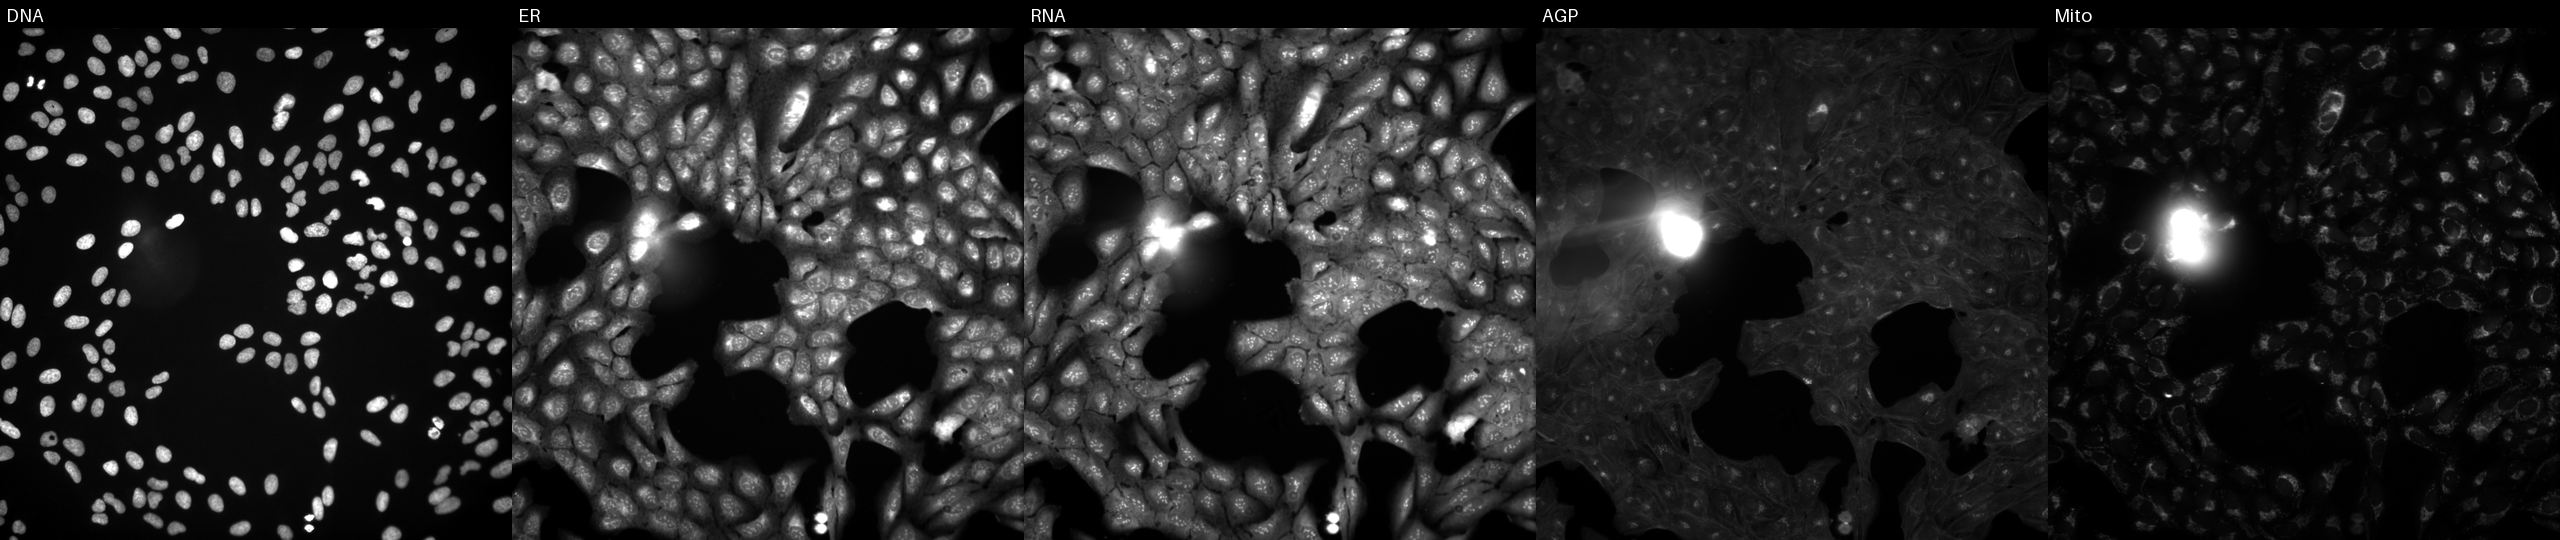
This image strip shows the five Cell Painting channels for a single field of U2OS cells exposed to DMSO alone as a negative control (JUMP id JCP2022_033924). The five panels, left to right, show DNA, ER, RNA, AGP, and Mito.